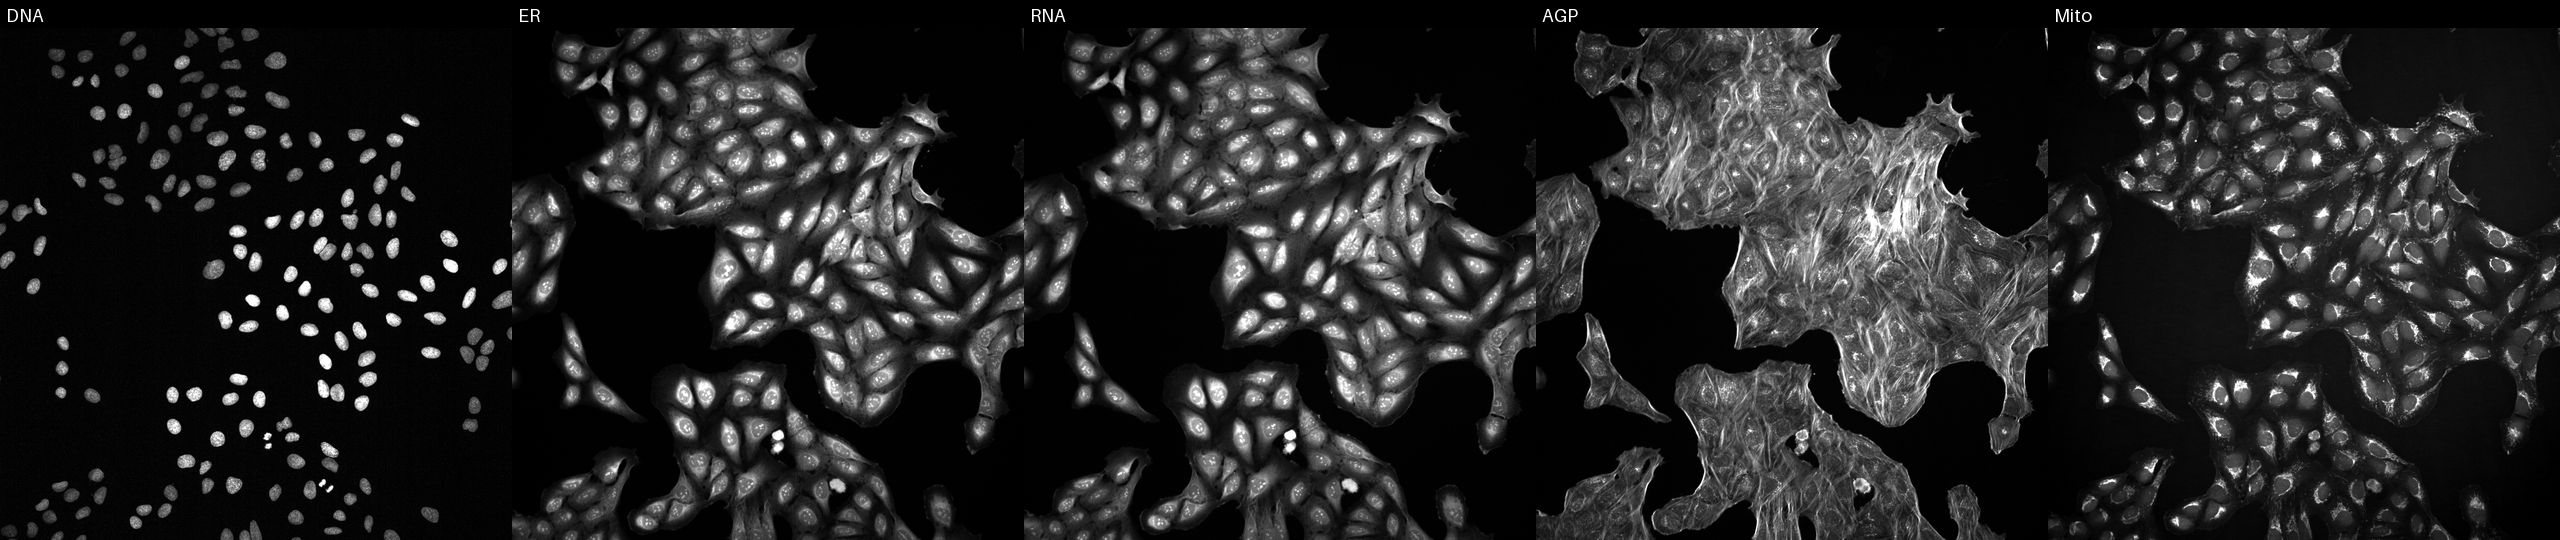
High-content fluorescence microscopy (Cell Painting). Cell line: U2OS. Perturbation: with an unidentified perturbation (not annotated in JUMP metadata). Panels show, left to right, DNA, ER, RNA, AGP, and Mito.